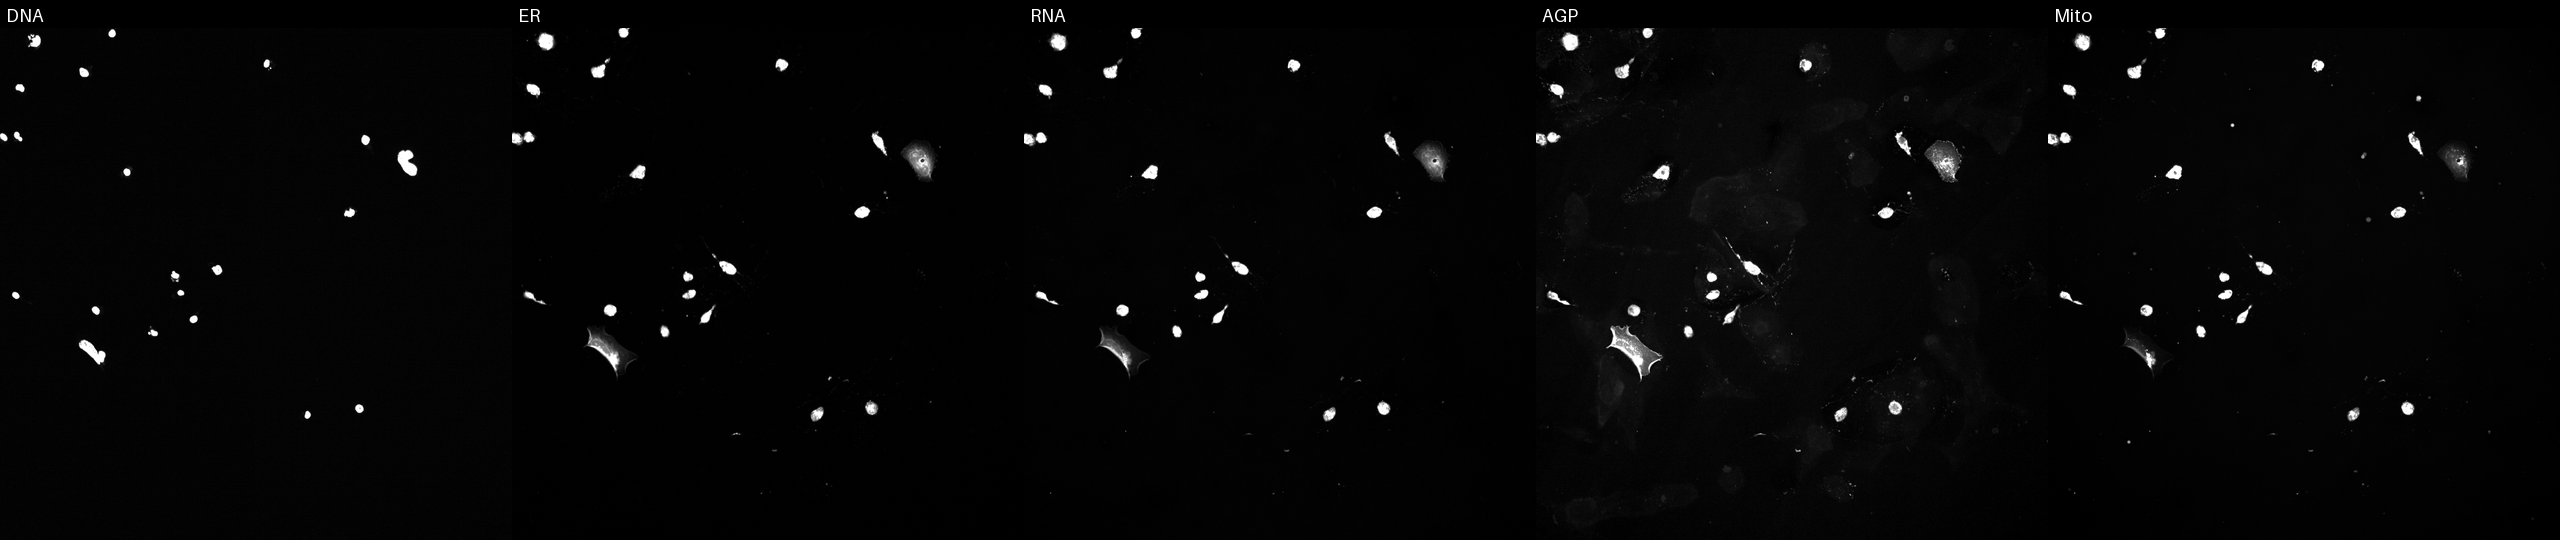
Five-channel Cell Painting image of U2OS cells exposed to a small-molecule compound (InChIKey XUZQTIZWMHMWOC-UHFFFAOYSA-N) (JUMP id JCP2022_106219). Channels (left→right): DNA (nuclei); ER (endoplasmic reticulum); RNA (nucleoli and cytoplasmic RNA); AGP (actin cytoskeleton, Golgi, and plasma membrane); Mito (mitochondria). Source 5, plate ACPJUM032, well K13.